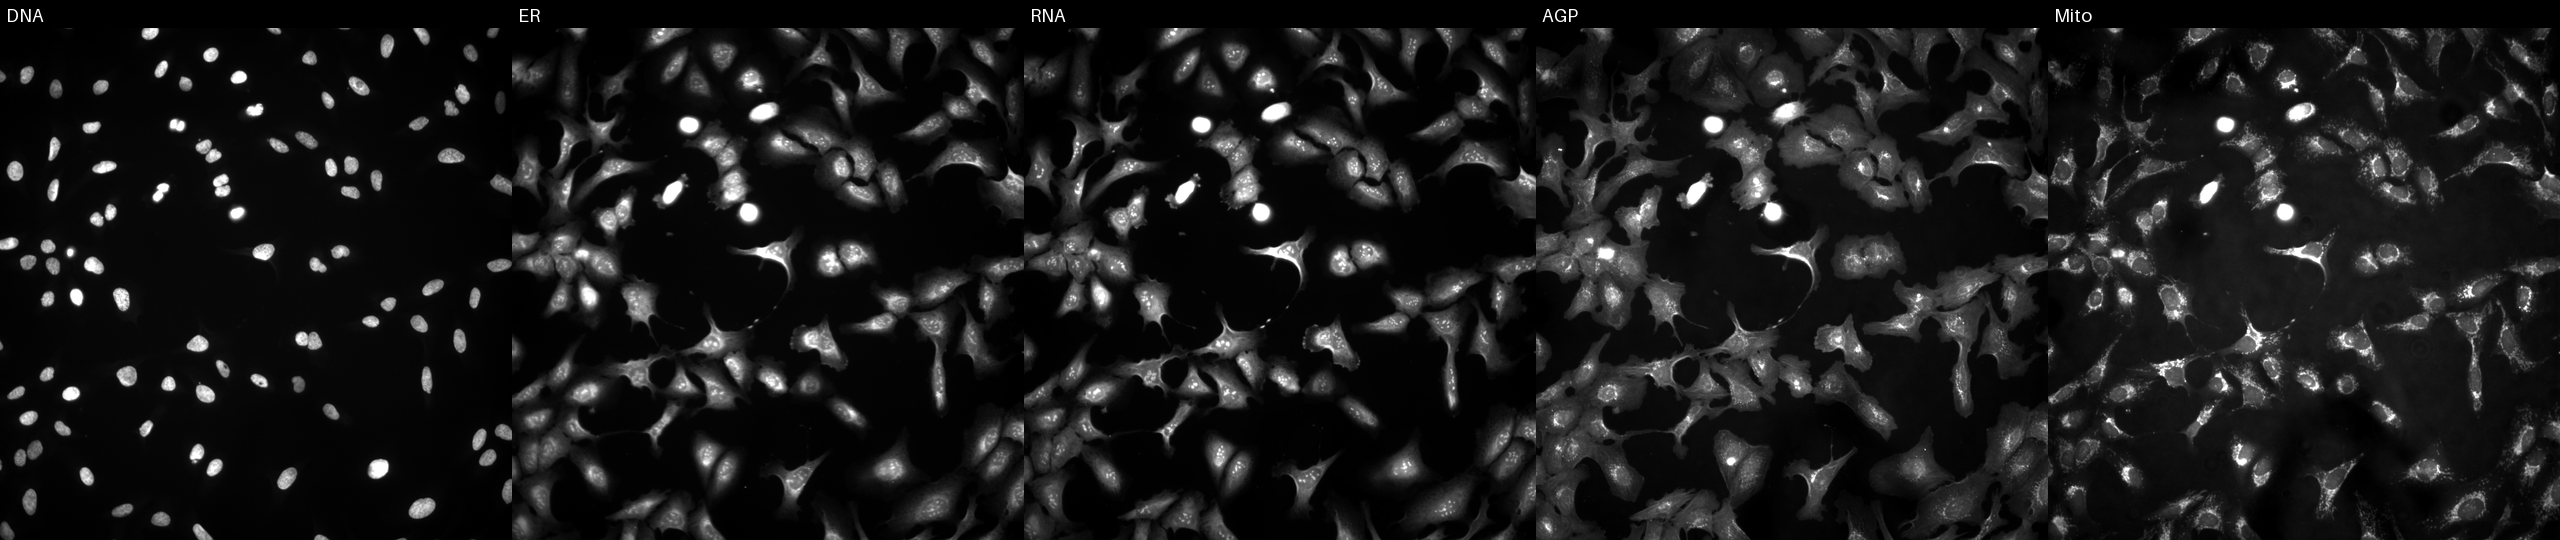
U2OS cells, Cell Painting assay, transduced with an ORF construct for ZKSCAN5. Panels show, left to right, DNA (nuclei); ER (endoplasmic reticulum); RNA (nucleoli and cytoplasmic RNA); AGP (actin cytoskeleton, Golgi, and plasma membrane); Mito (mitochondria). Each panel is percentile-stretched 16-bit fluorescence. Source 4, plate BR00121543, well O03.